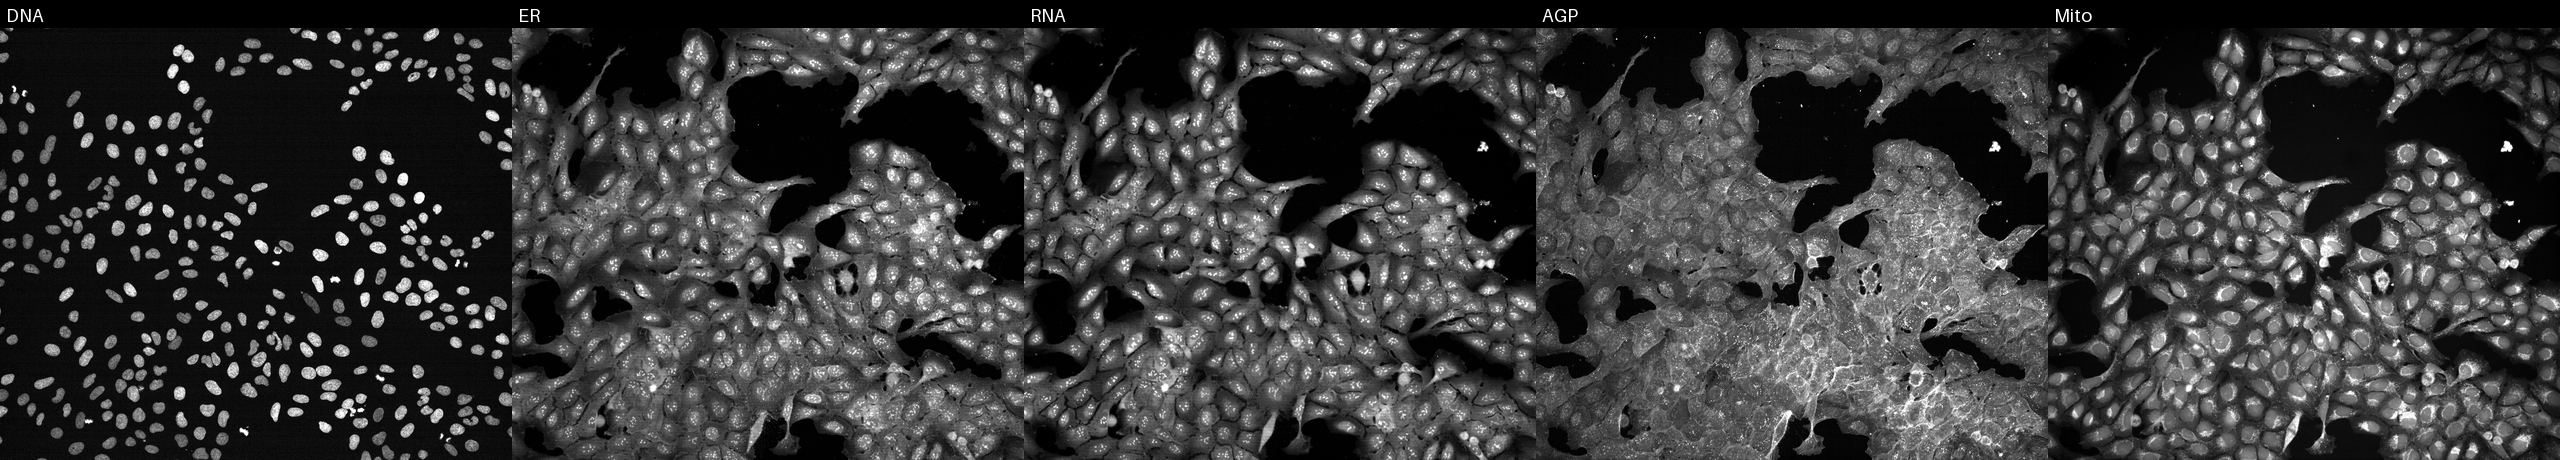
High-content fluorescence microscopy (Cell Painting). Cell line: U2OS. Perturbation: exposed to a small-molecule compound (InChIKey JPGQOUSTVILISH-UHFFFAOYSA-N). Panels show, left to right, DNA, ER, RNA, AGP, and Mito.